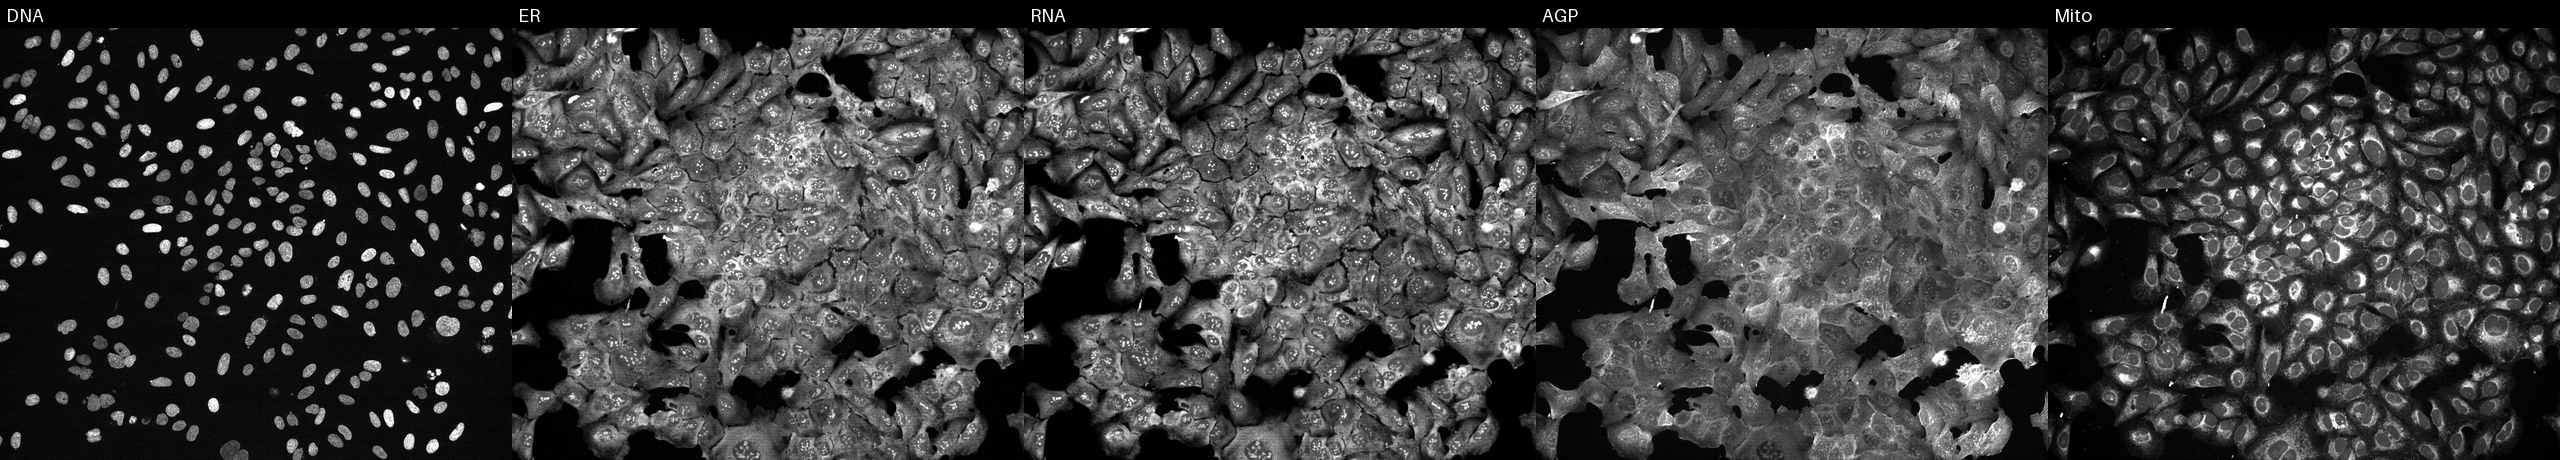
Five-channel Cell Painting image of U2OS cells with TNPO1 knocked out by CRISPR. Panels show, left to right, DNA (nuclei); ER (endoplasmic reticulum); RNA (nucleoli and cytoplasmic RNA); AGP (actin cytoskeleton, Golgi, and plasma membrane); Mito (mitochondria). Source 13, plate CP-CC9-R2-01, well K10.